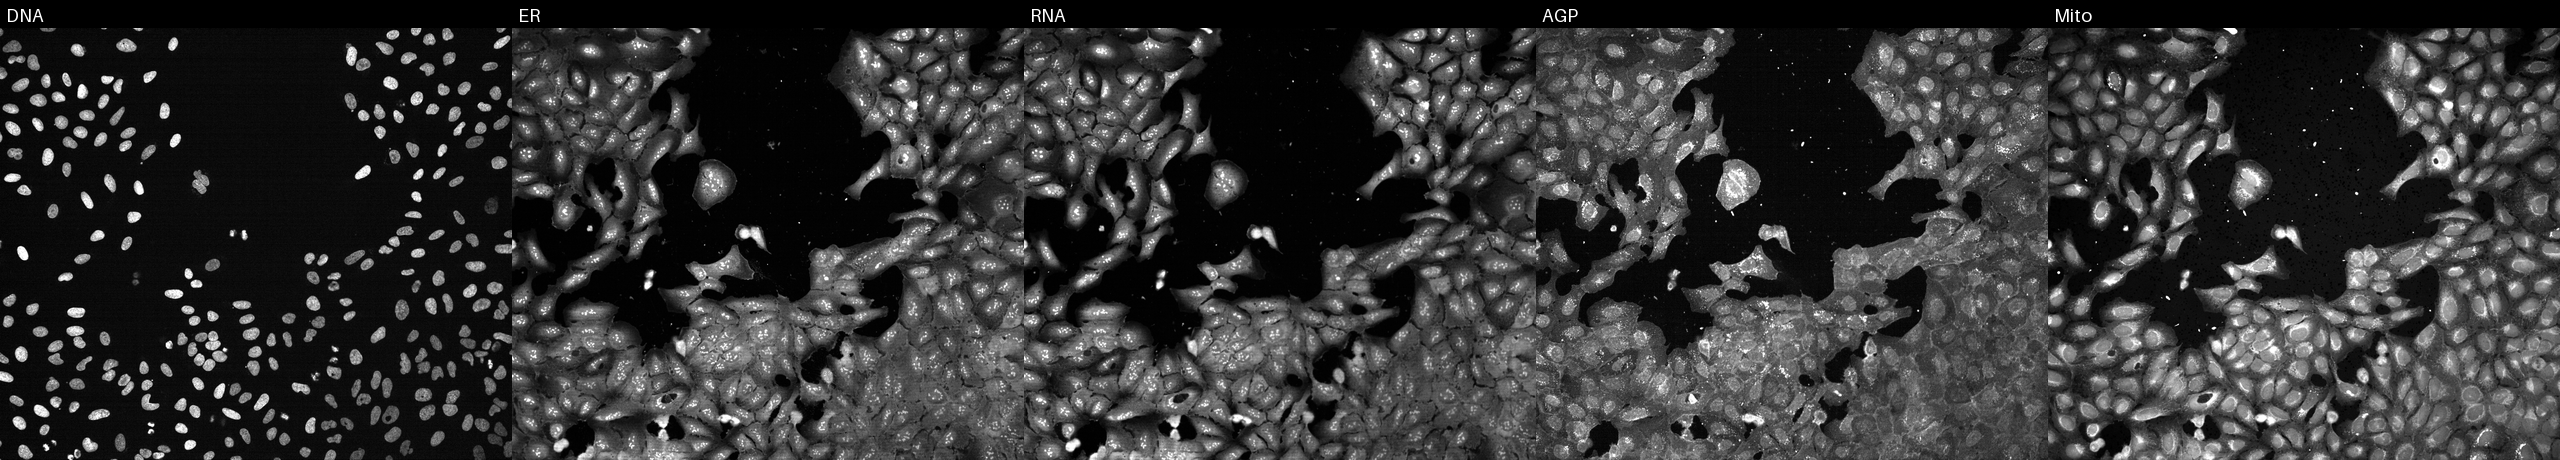
Five-channel Cell Painting image of U2OS cells following CRISPR knockout of PTGES (JUMP id JCP2022_805651). Channels (left→right): Hoechst 33342, concanavalin A, SYTO 14, phalloidin and WGA, MitoTracker.